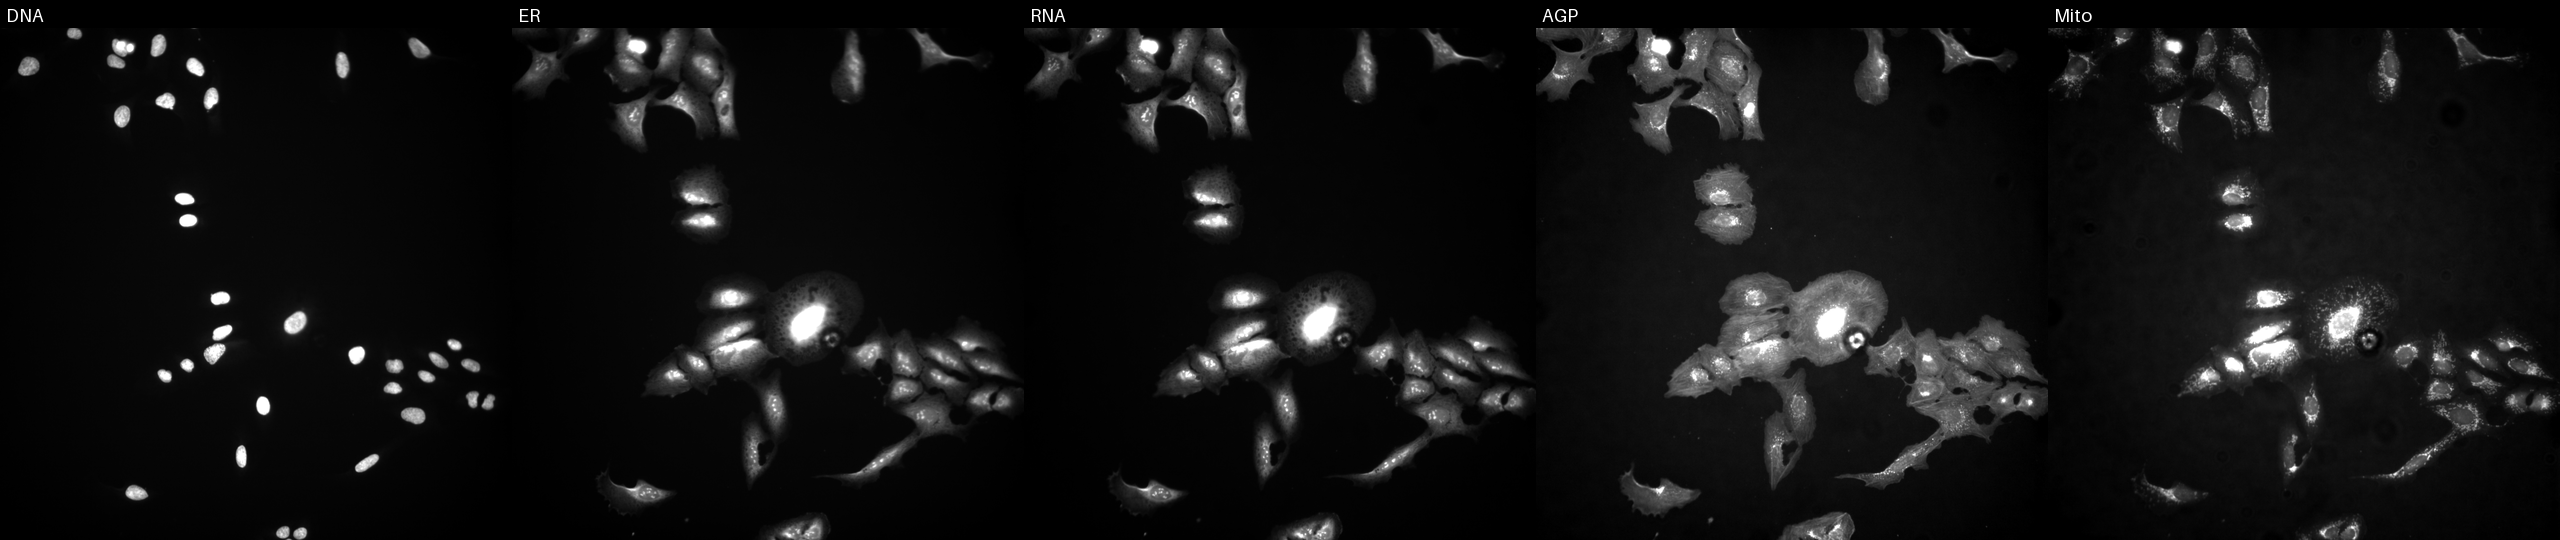
This image strip shows the five Cell Painting channels for a single field of U2OS cells untreated (empty-well control) (JUMP id JCP2022_999999). Channels (left→right): Hoechst 33342, concanavalin A, SYTO 14, phalloidin and WGA, MitoTracker. Source 4, plate BR00117035, well D21.